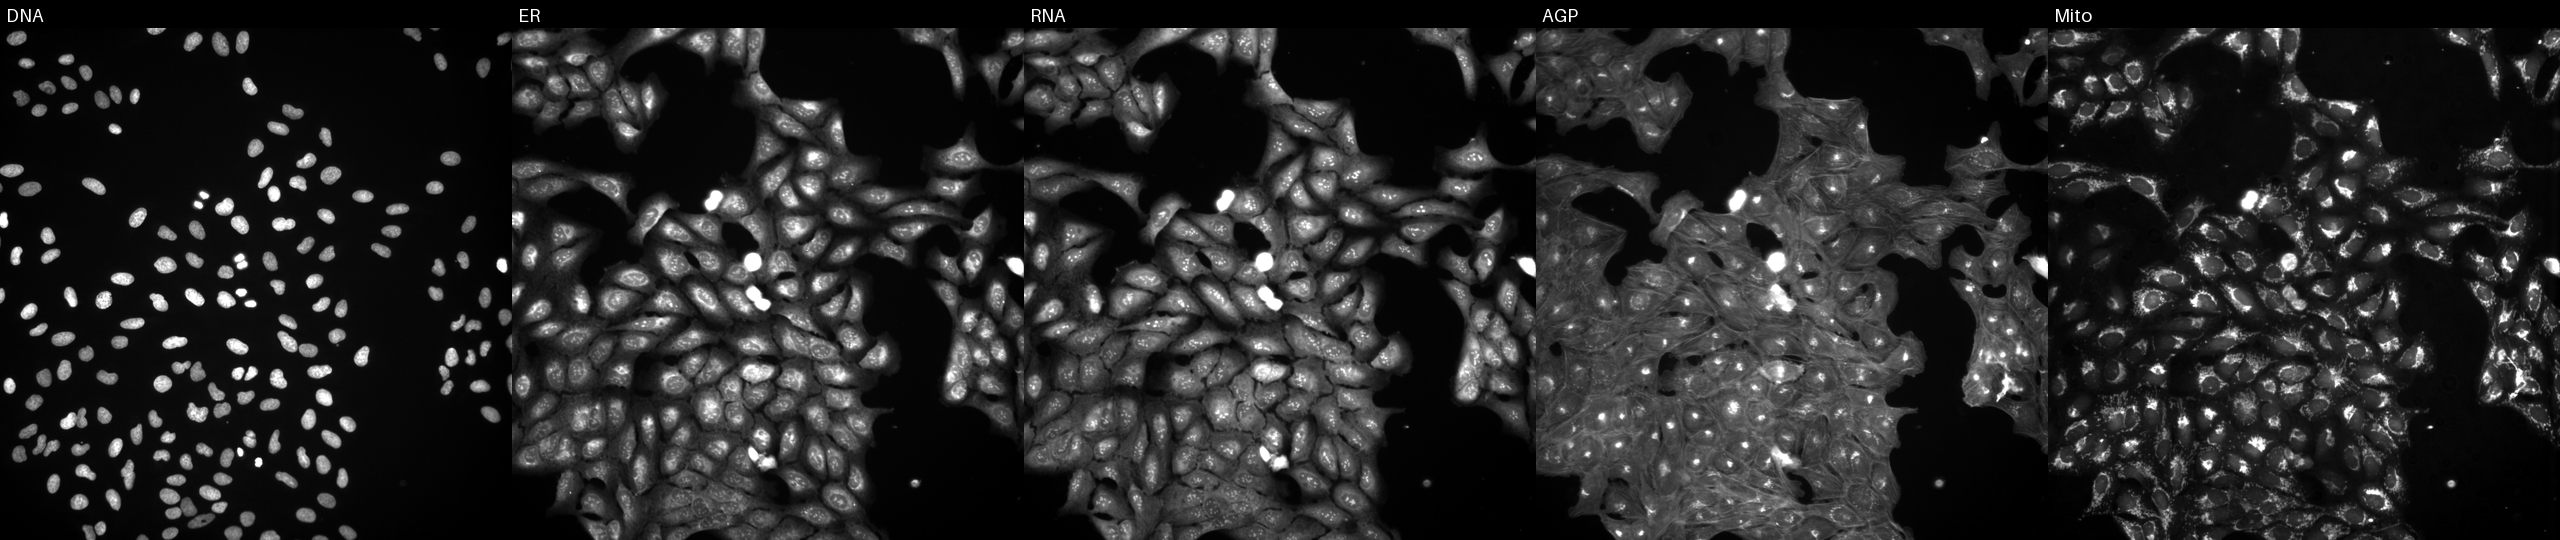
Five-channel Cell Painting image of U2OS cells perturbed with a small-molecule compound [SMILES: CCCCCCC(CCC)C(=O)O] (JUMP id JCP2022_107658). The five panels, left to right, show DNA, ER, RNA, AGP, and Mito. Source 3, plate JCPQC052, well M07.